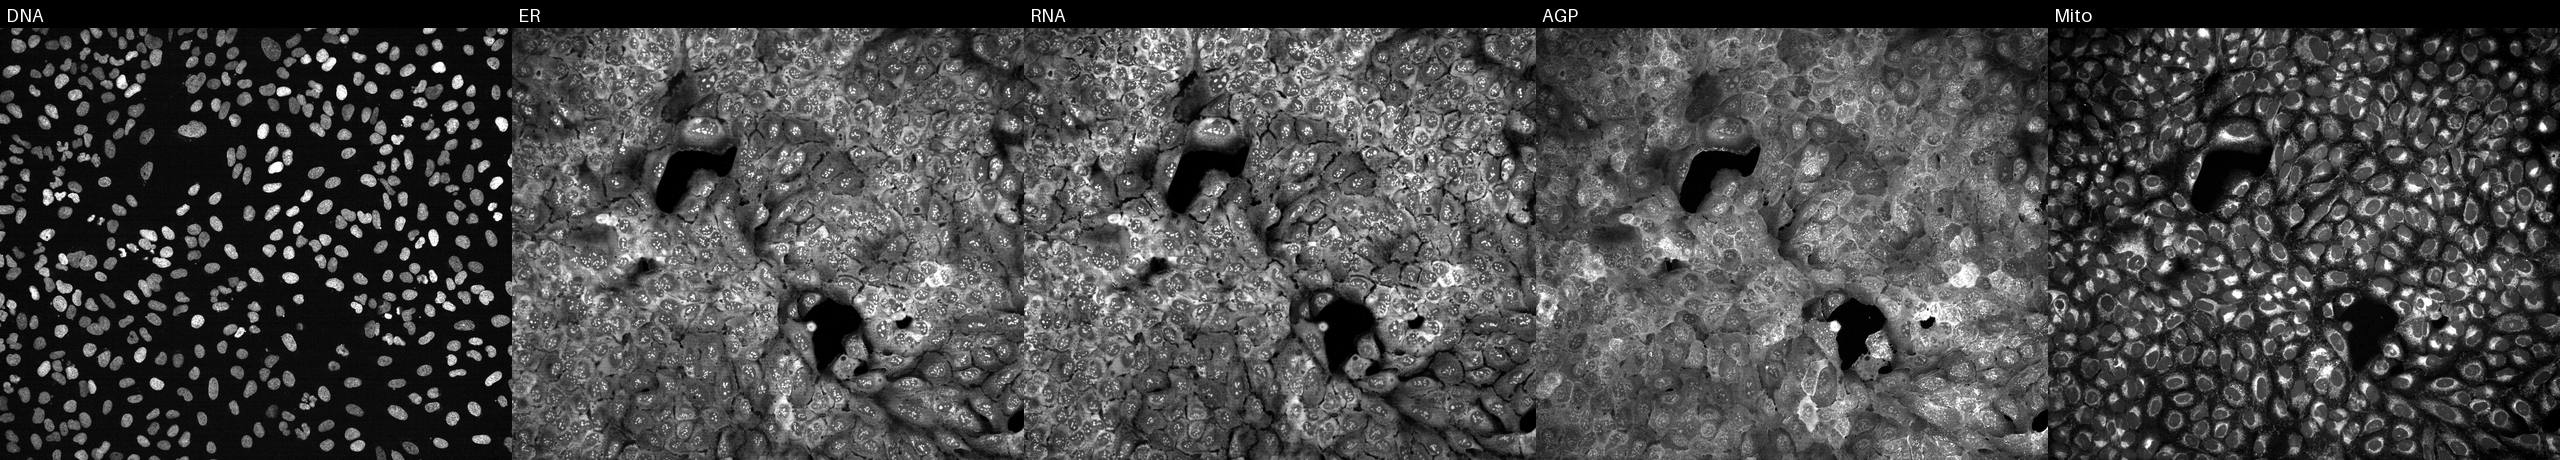
Five-channel Cell Painting image of U2OS cells CRISPR-edited to disrupt CD3D. The five panels, left to right, show DNA, ER, RNA, AGP, and Mito. Source 13, plate CP-CC9-R4-04, well M12.